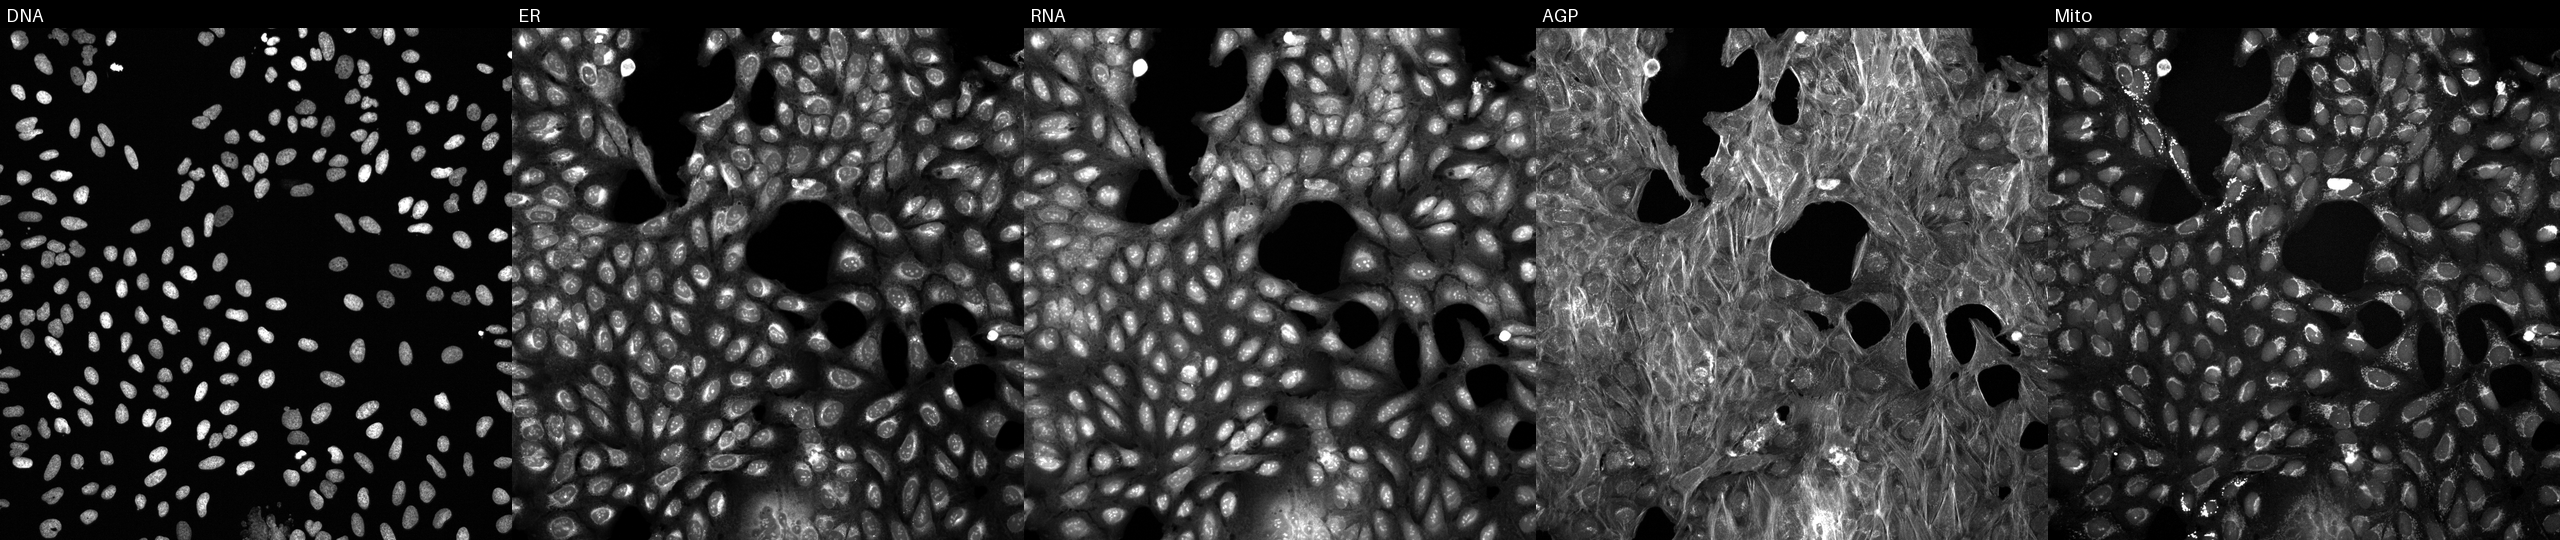
High-content fluorescence microscopy (Cell Painting). Cell line: U2OS. Perturbation: exposed to a small-molecule compound (InChIKey WATNXVHKRRTUFK-UHFFFAOYSA-N). Channels (left→right): DNA (nuclei); ER (endoplasmic reticulum); RNA (nucleoli and cytoplasmic RNA); AGP (actin cytoskeleton, Golgi, and plasma membrane); Mito (mitochondria).